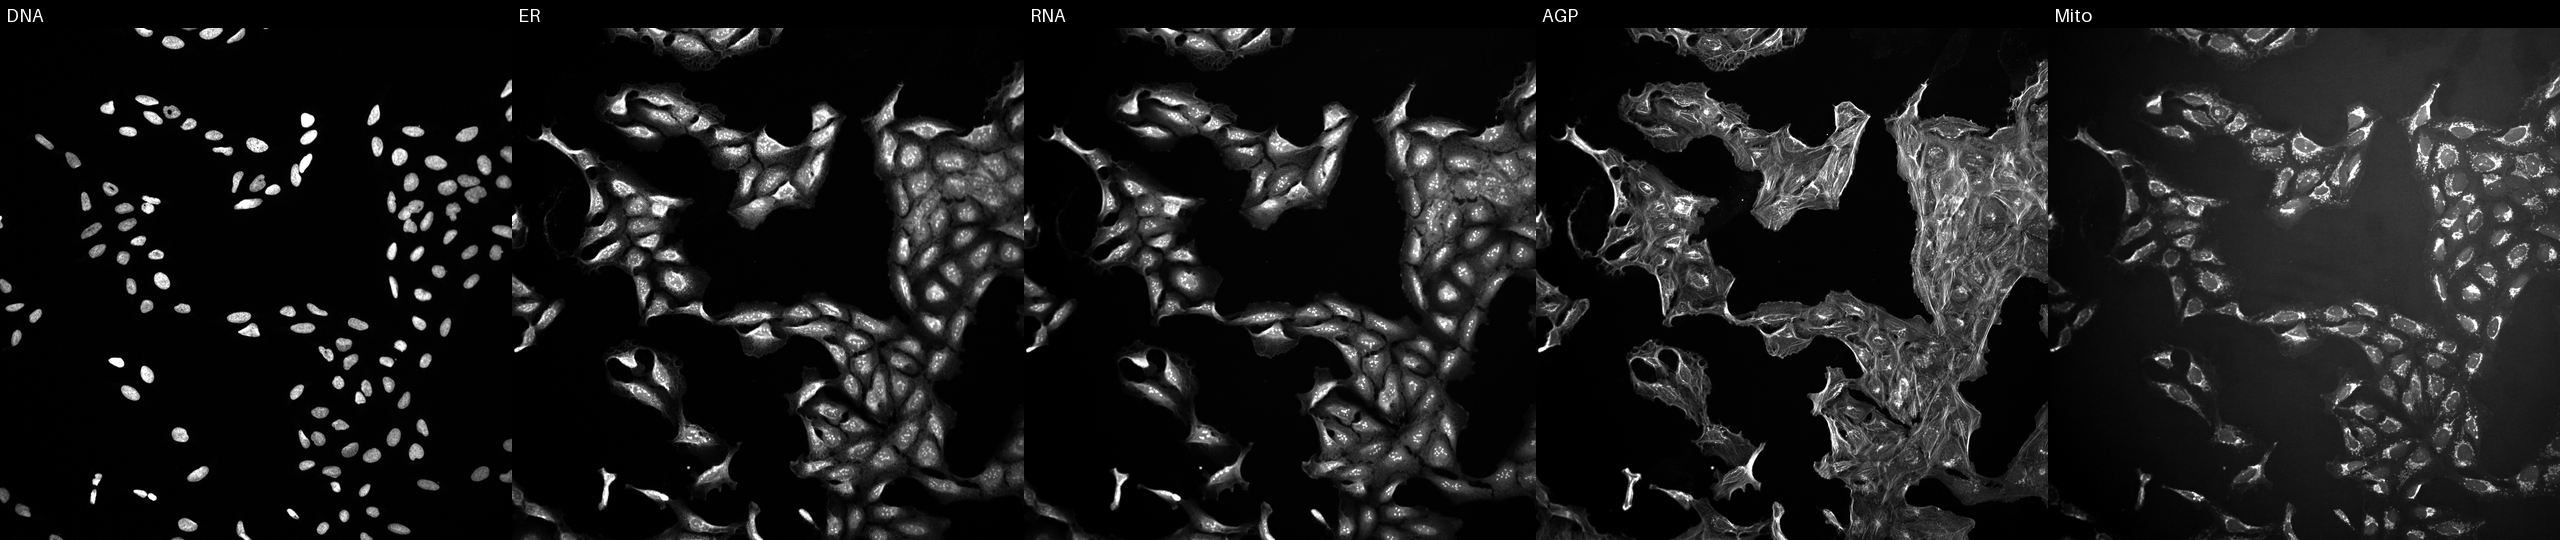
Five-channel Cell Painting image of U2OS cells exposed to DMSO alone as a negative control (JUMP id JCP2022_033924). Channels (left→right): Hoechst 33342, concanavalin A, SYTO 14, phalloidin and WGA, MitoTracker.